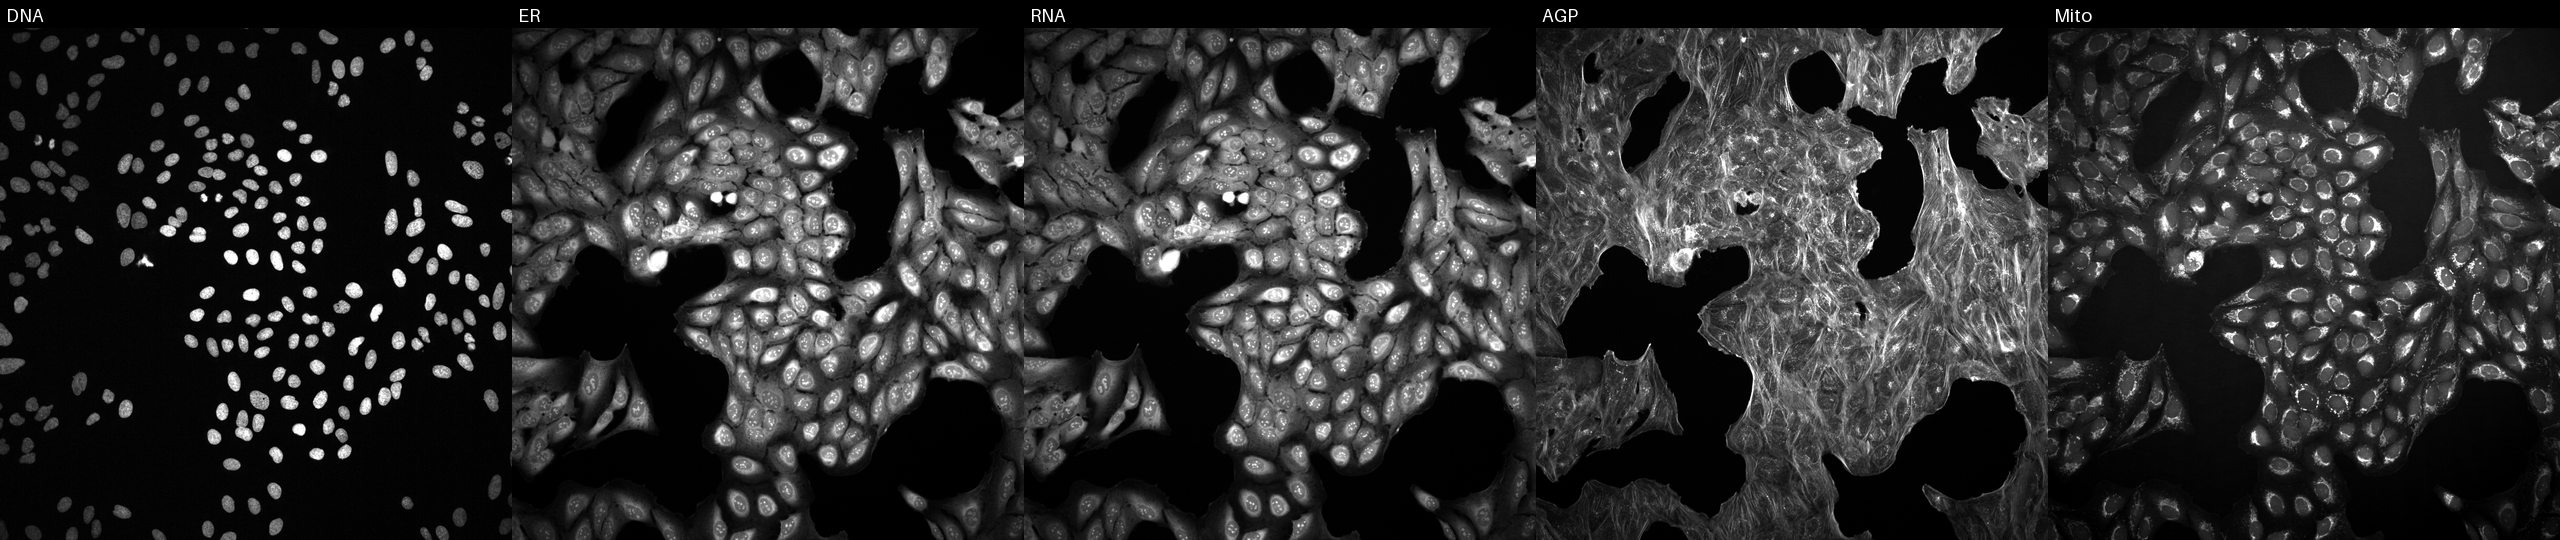
Five-channel Cell Painting image of U2OS cells perturbed with a small-molecule compound (InChIKey TXZPMHLMPKIUGK-UHFFFAOYSA-N) [SMILES: COc1ccccc1S(=O)(=O)Nc1ccc2c(c1)CN(C)C(=O)N2] (JUMP id JCP2022_087474). The five panels, left to right, show DNA (nuclei); ER (endoplasmic reticulum); RNA (nucleoli and cytoplasmic RNA); AGP (actin cytoskeleton, Golgi, and plasma membrane); Mito (mitochondria).